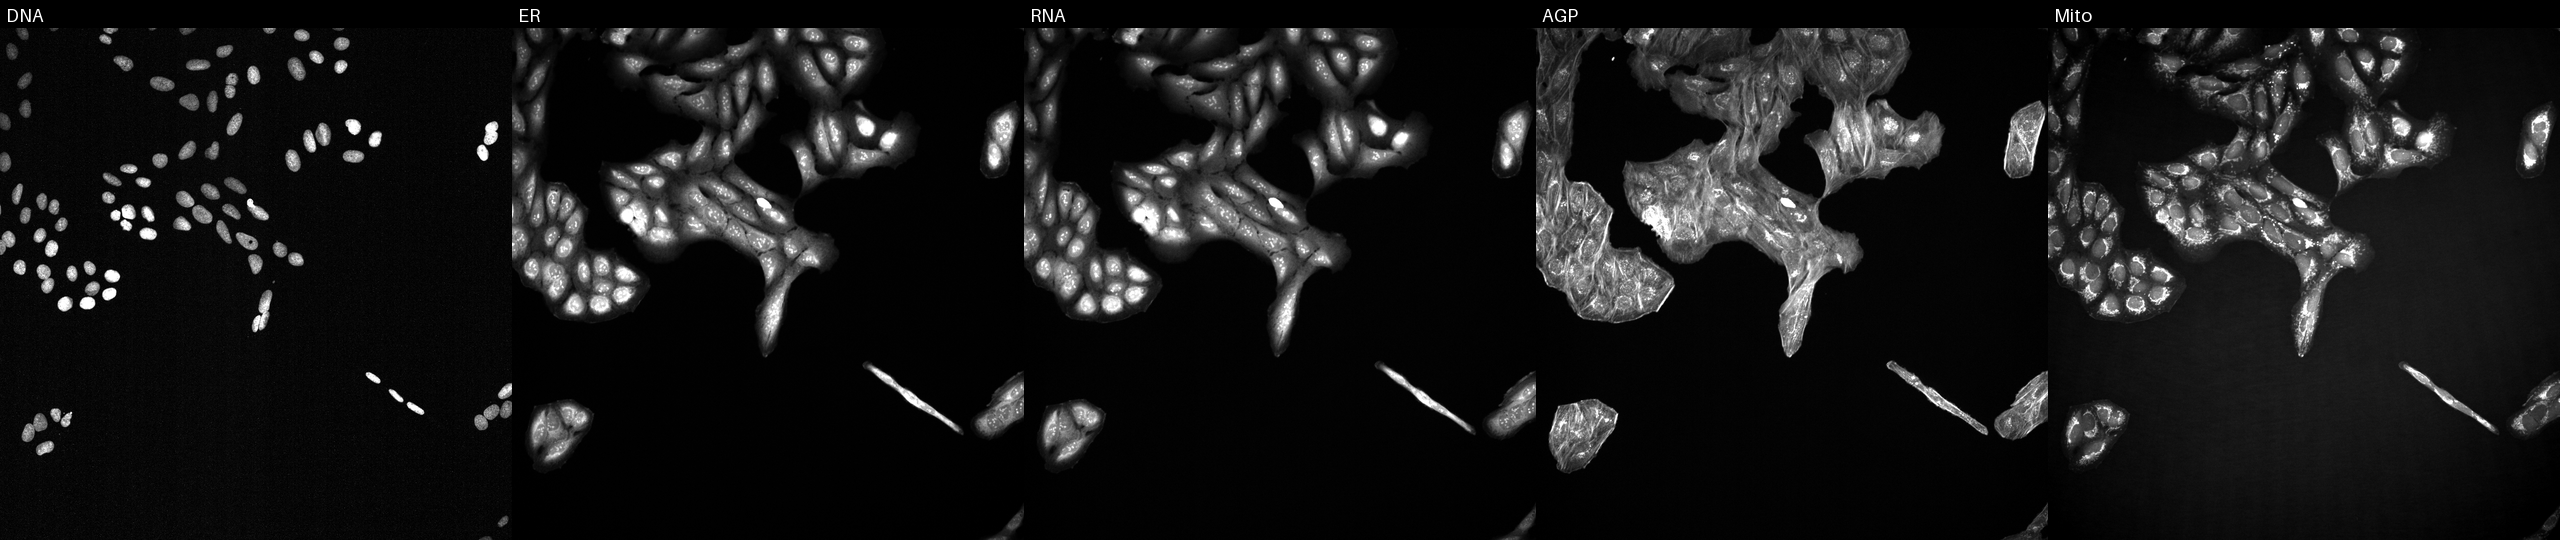
Channels (left→right): DNA, ER, RNA, AGP, and Mito. U2OS osteosarcoma cells treated with a small-molecule compound (InChIKey XEYBRNLFEZDVAW-UHFFFAOYSA-N) (JUMP id JCP2022_103217). Cell Painting assay, JUMP-CP dataset.